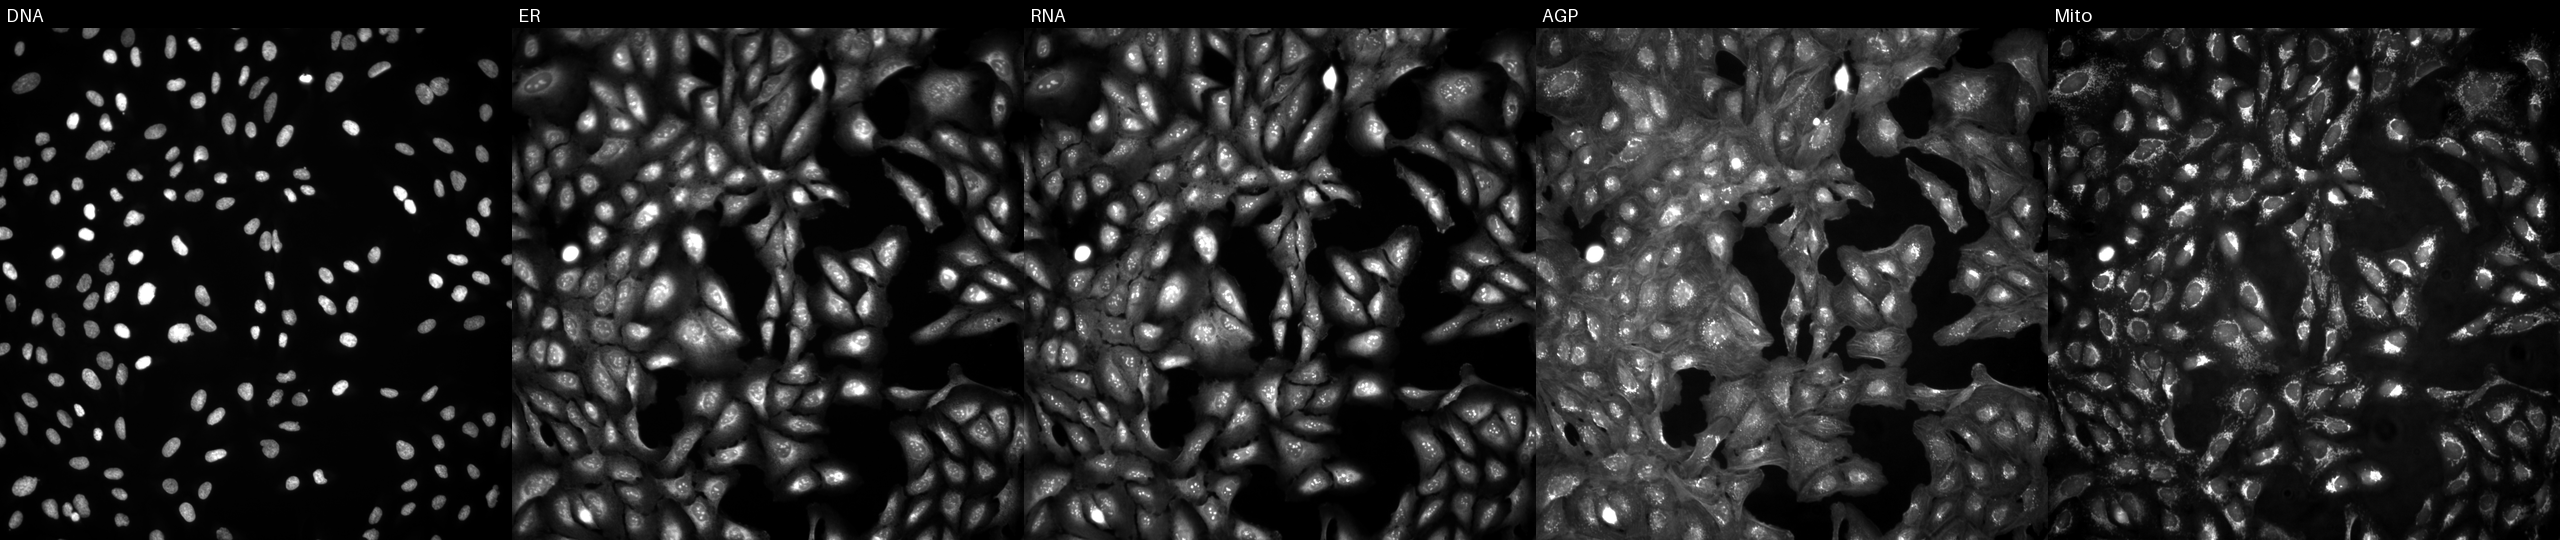
The five panels, left to right, show DNA, ER, RNA, AGP, and Mito. U2OS osteosarcoma cells untreated (empty-well control). Cell Painting assay, JUMP-CP dataset. Source 4, plate BR00124793, well B08.